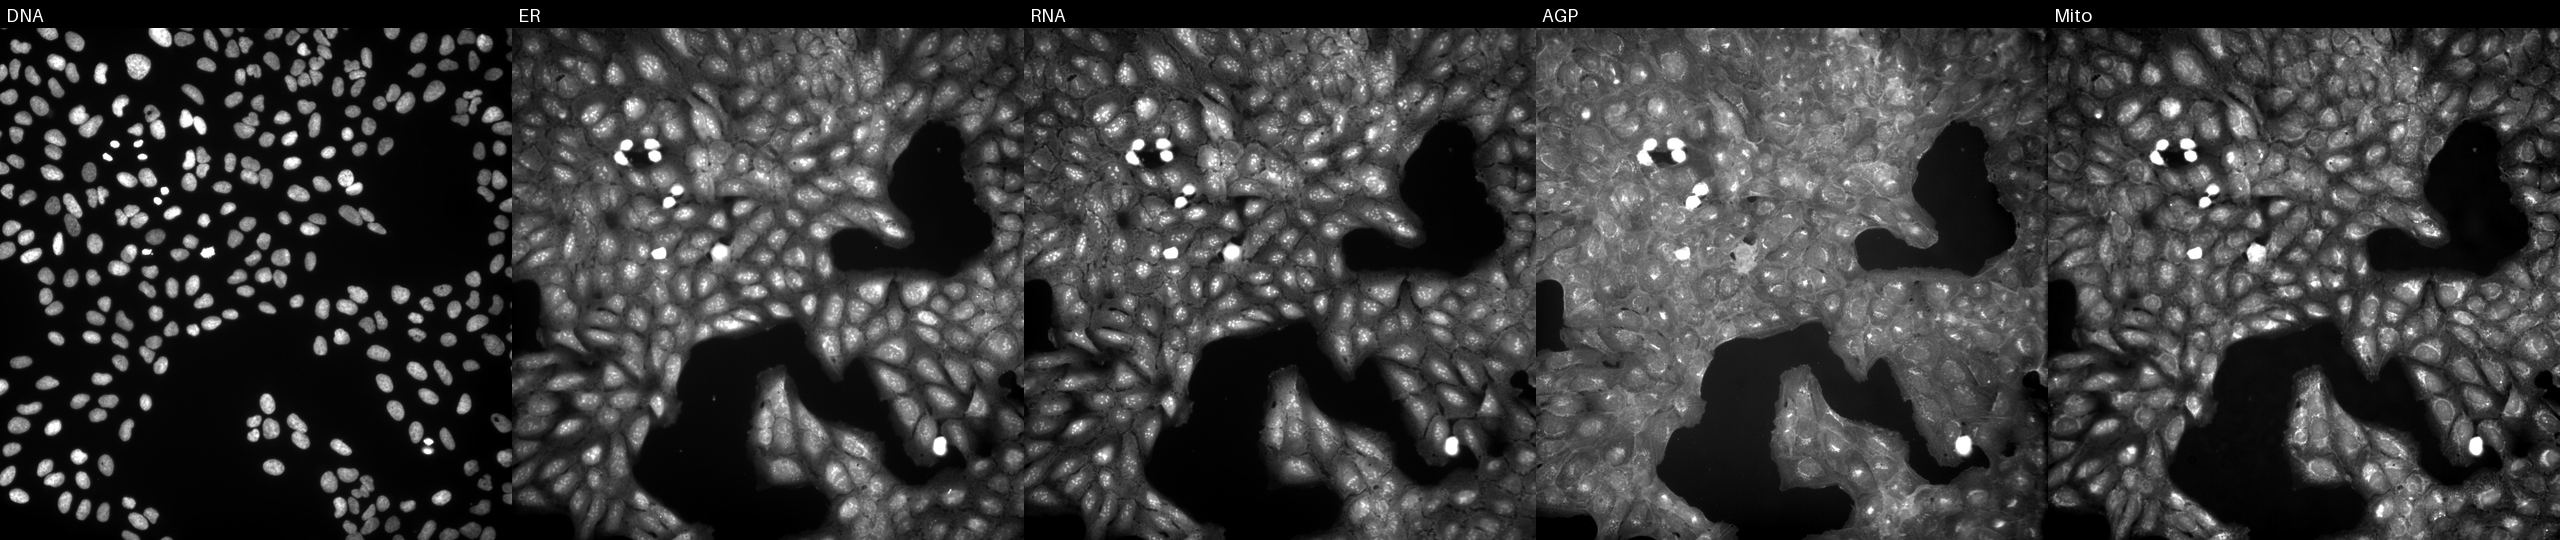
U2OS cells, Cell Painting assay, exposed to a small-molecule compound. Panels show, left to right, Hoechst 33342, concanavalin A, SYTO 14, phalloidin and WGA, MitoTracker. Each panel is percentile-stretched 16-bit fluorescence.